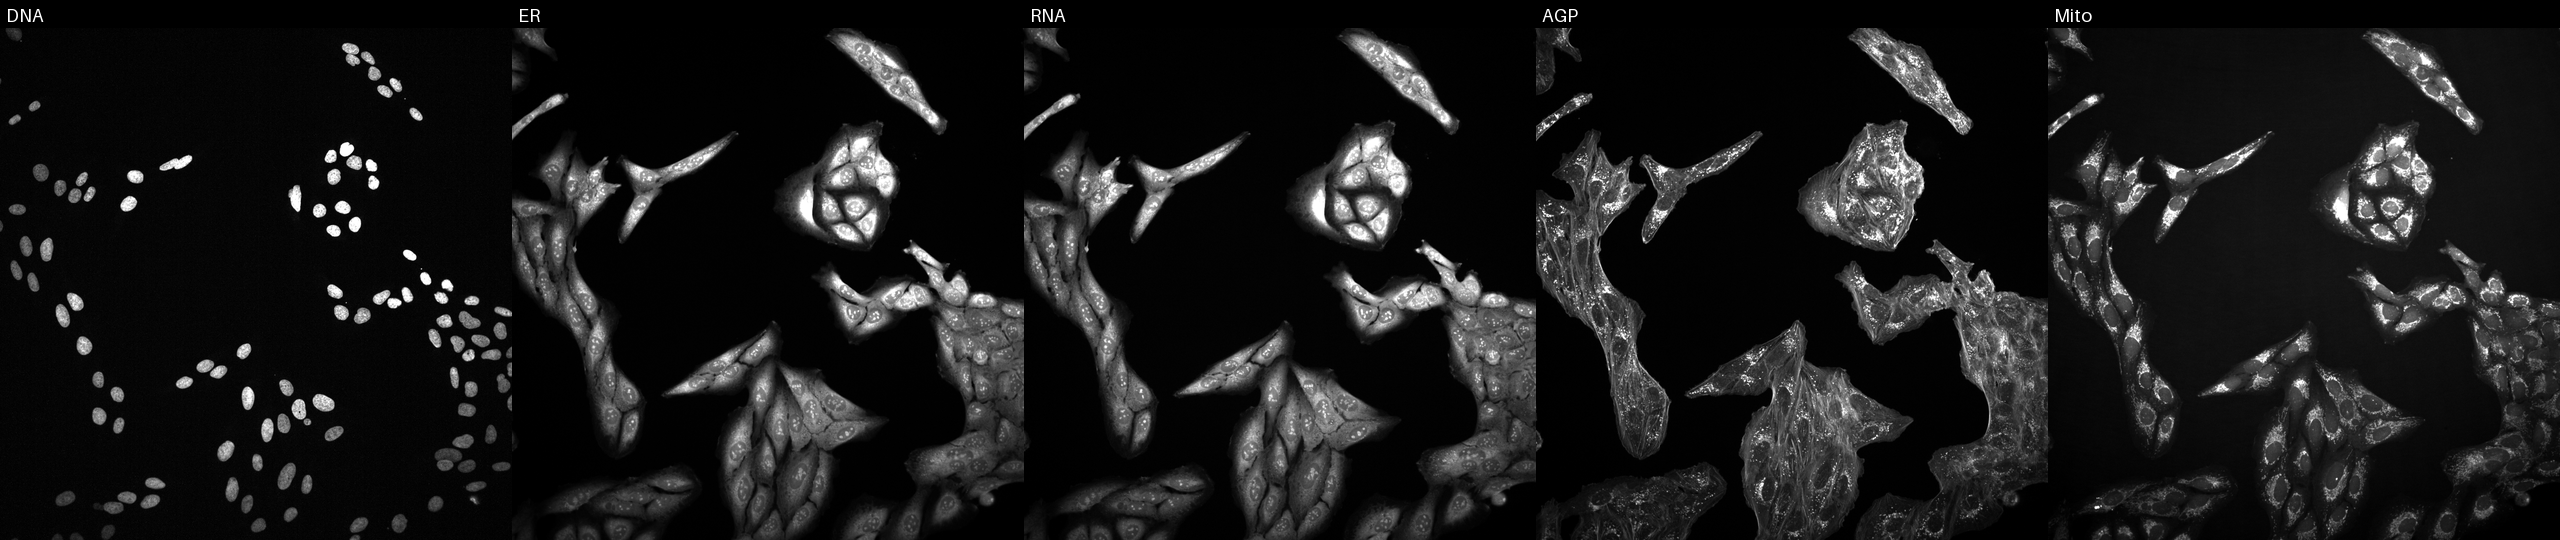
Five-channel Cell Painting image of U2OS cells treated with a small-molecule compound (InChIKey CYYNMPPFEJPBJD-UHFFFAOYSA-N) (JUMP id JCP2022_014367). The five panels, left to right, show DNA (nuclei); ER (endoplasmic reticulum); RNA (nucleoli and cytoplasmic RNA); AGP (actin cytoskeleton, Golgi, and plasma membrane); Mito (mitochondria). Source 2, plate 1053597936, well A09.